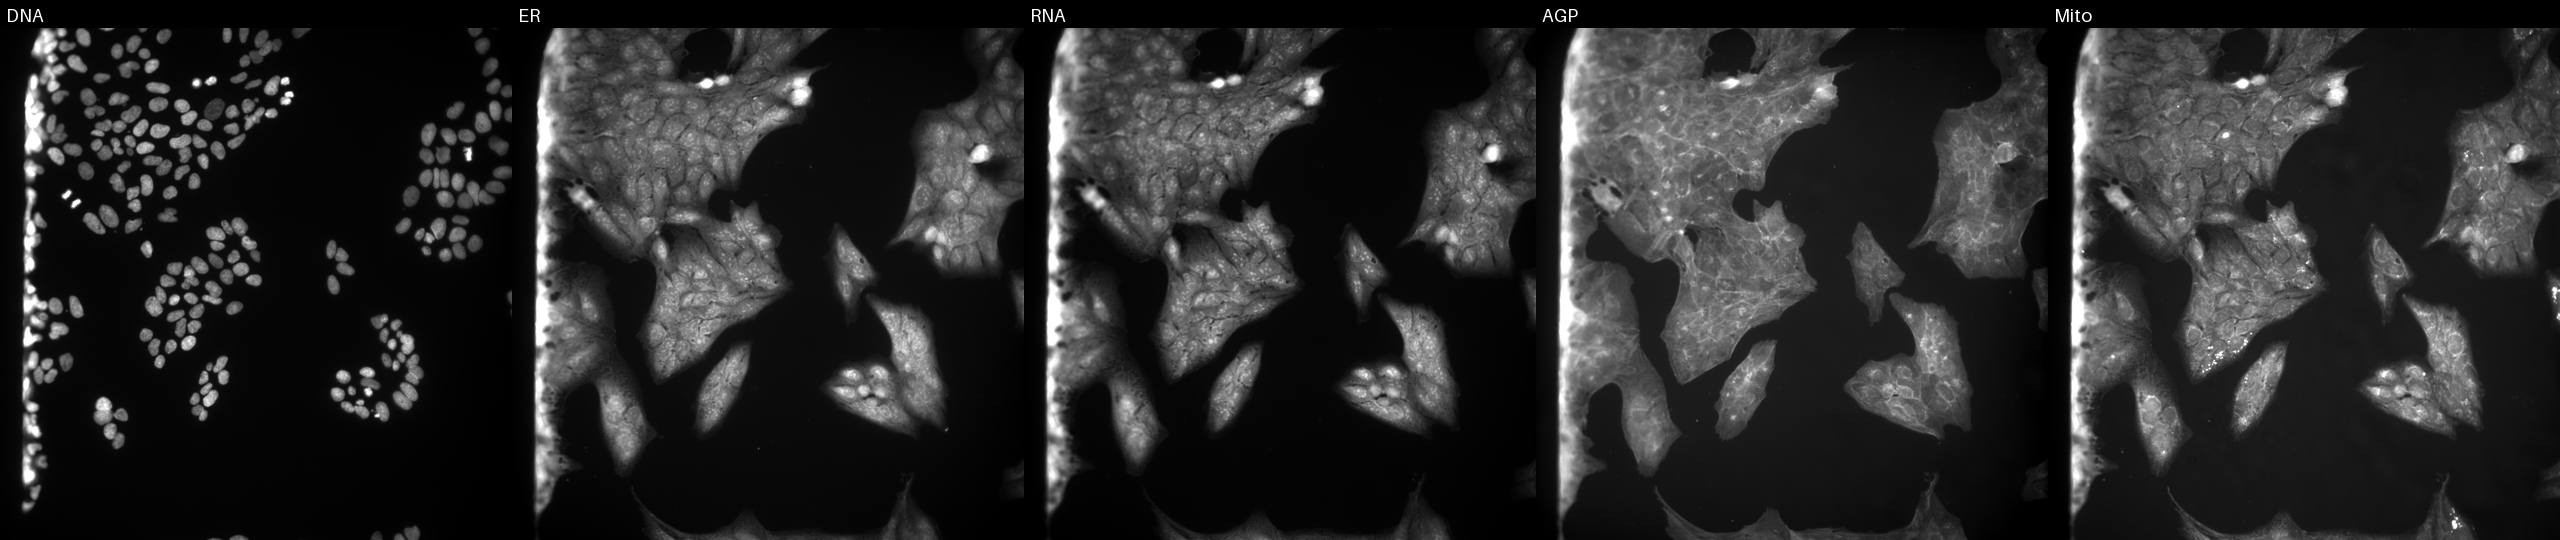
Five-channel Cell Painting image of U2OS cells exposed to a small-molecule compound (InChIKey IBCXZJCWDGCXQT-UHFFFAOYSA-N) [SMILES: c1ccc(-c2[nH]ncc2-c2ccnc3ccccc23)nc1] (JUMP id JCP2022_033954). Channels (left→right): DNA, ER, RNA, AGP, and Mito.